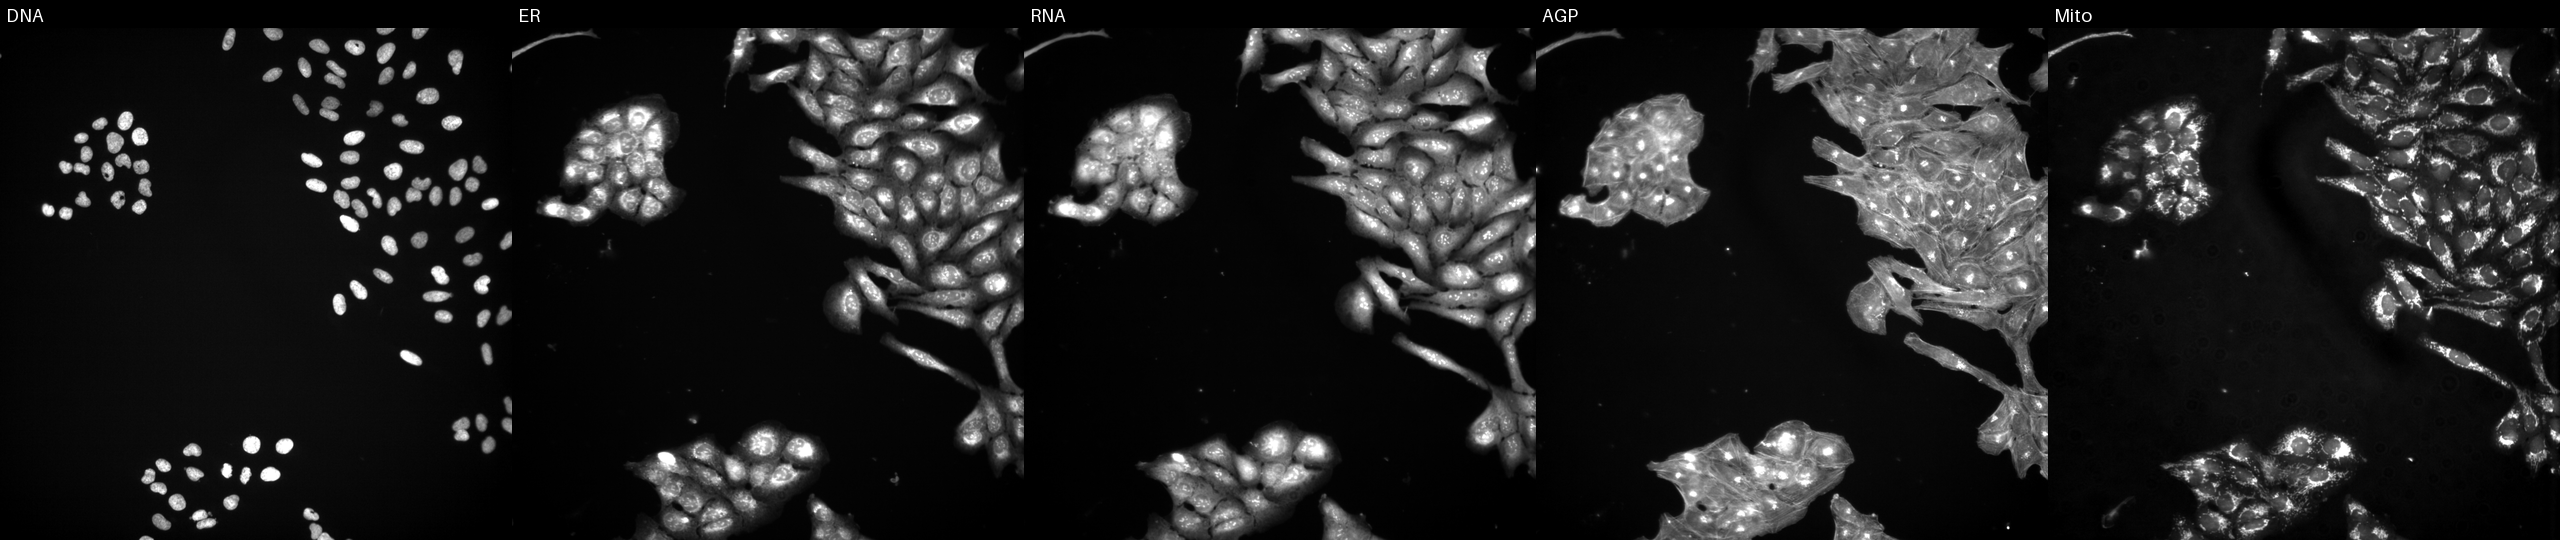
U2OS cells, Cell Painting assay, treated with DMSO vehicle only (negative control). Panels show, left to right, Hoechst 33342, concanavalin A, SYTO 14, phalloidin and WGA, MitoTracker. Each panel is percentile-stretched 16-bit fluorescence.